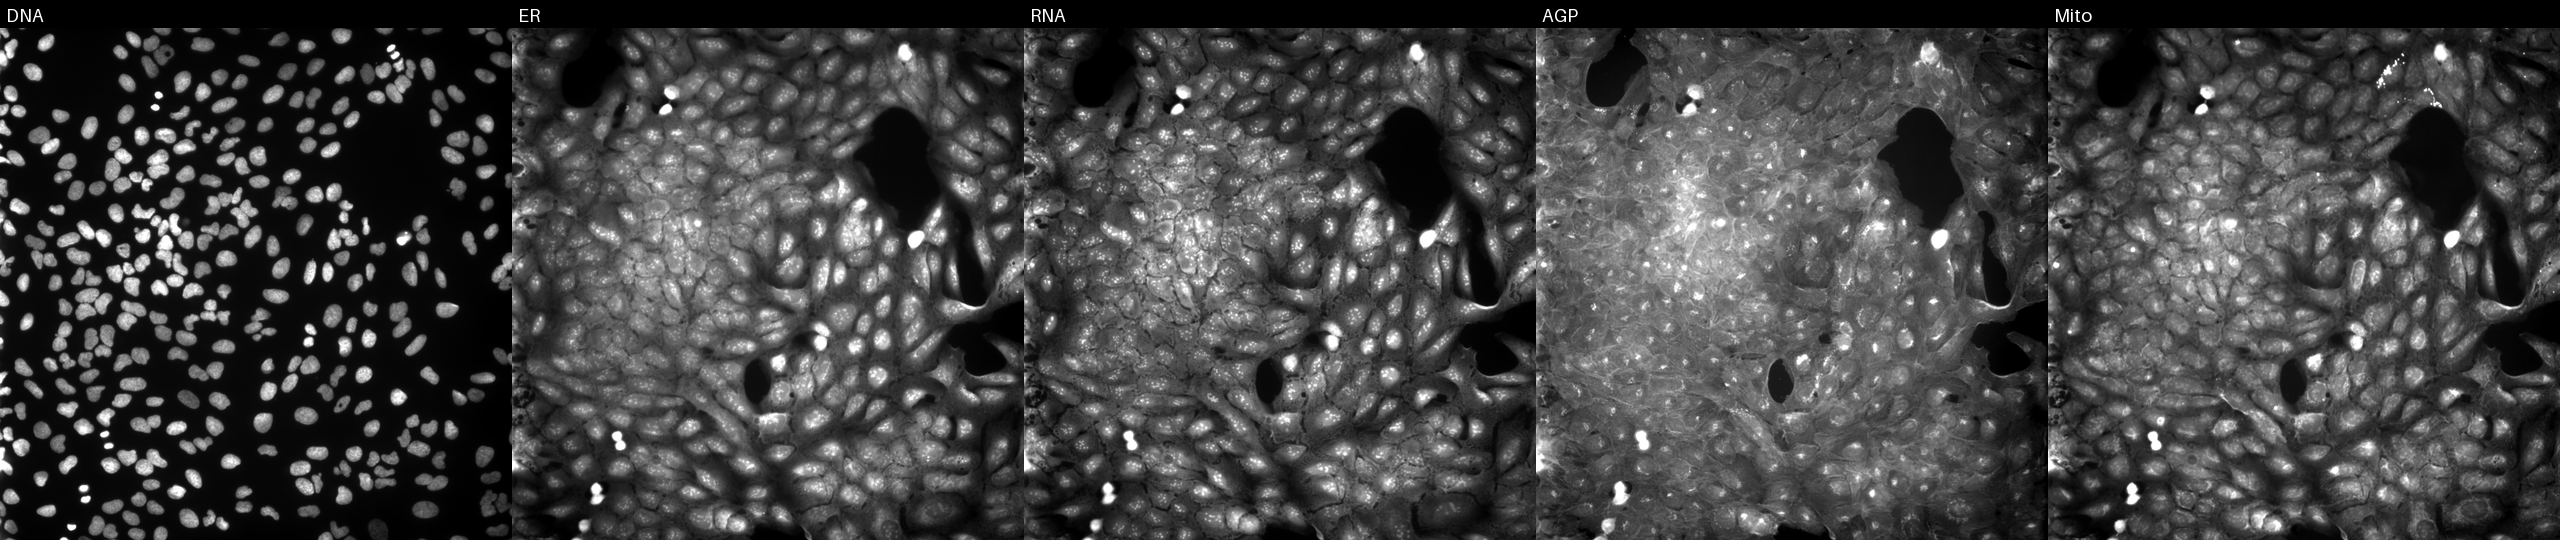
JUMP Cell Painting — COMPOUND plate. U2OS cells treated with DMSO vehicle only (negative control) (JUMP id JCP2022_033924). The five panels, left to right, show DNA, ER, RNA, AGP, and Mito.